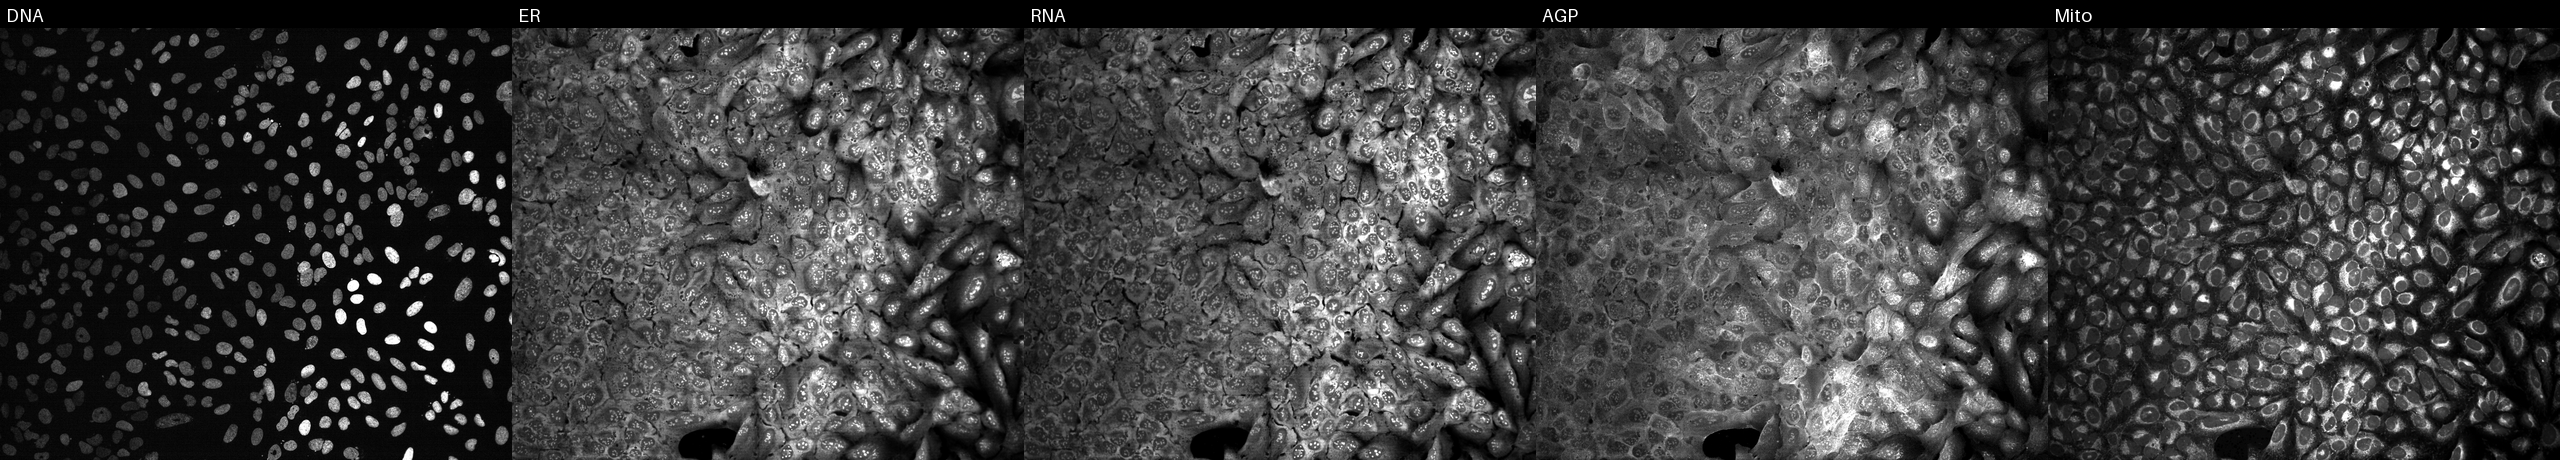
Five-channel Cell Painting image of U2OS cells following CRISPR knockout of SPO11. Panels show, left to right, Hoechst 33342, concanavalin A, SYTO 14, phalloidin and WGA, MitoTracker. Source 13, plate CP-CC9-R4-03, well D04.